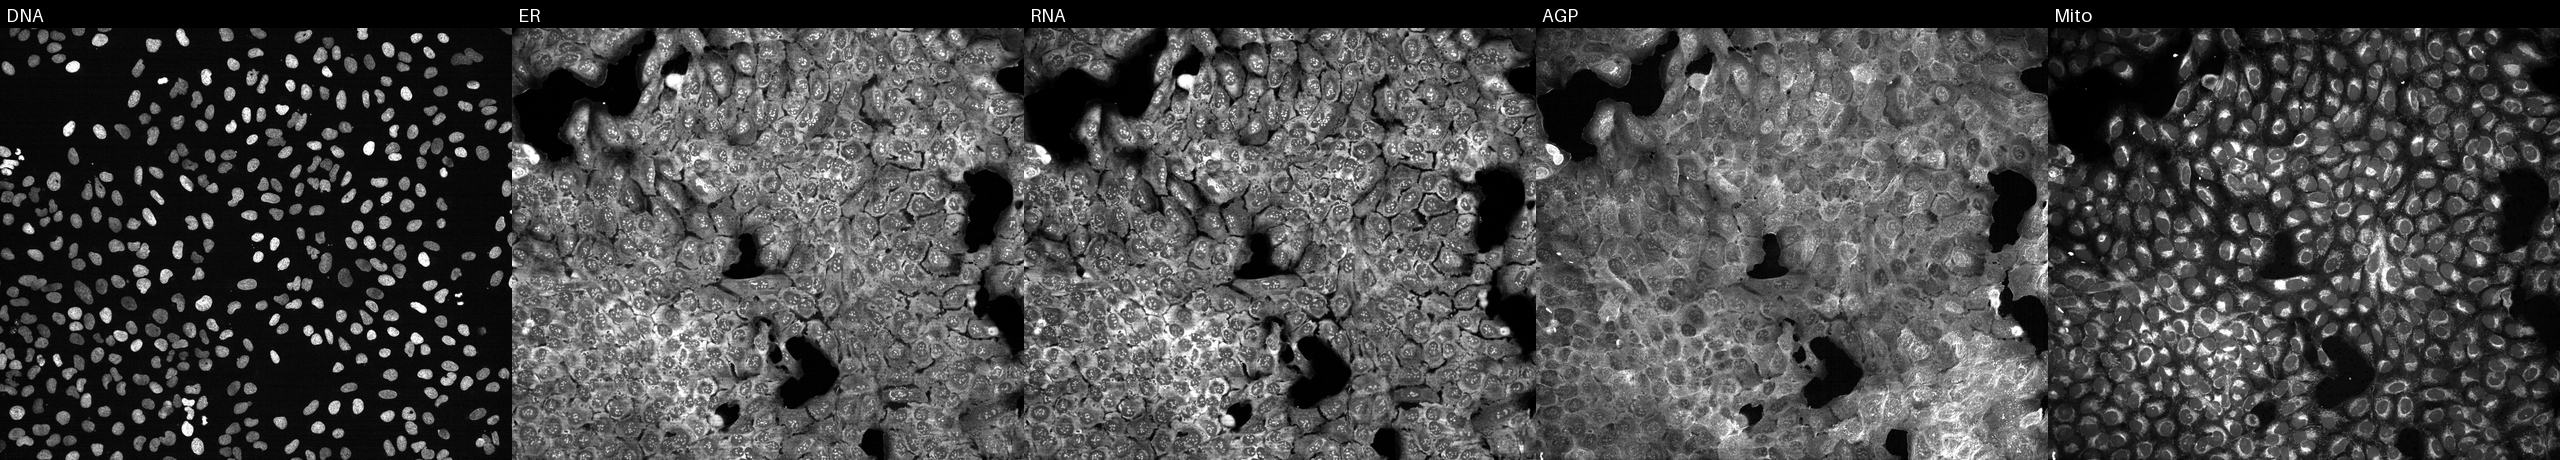
High-content fluorescence microscopy (Cell Painting). Cell line: U2OS. Perturbation: CRISPR-edited to disrupt ENO2 (JUMP id JCP2022_802111). Panels show, left to right, DNA, ER, RNA, AGP, and Mito. Source 13, plate CP-CC9-R2-01, well J12.